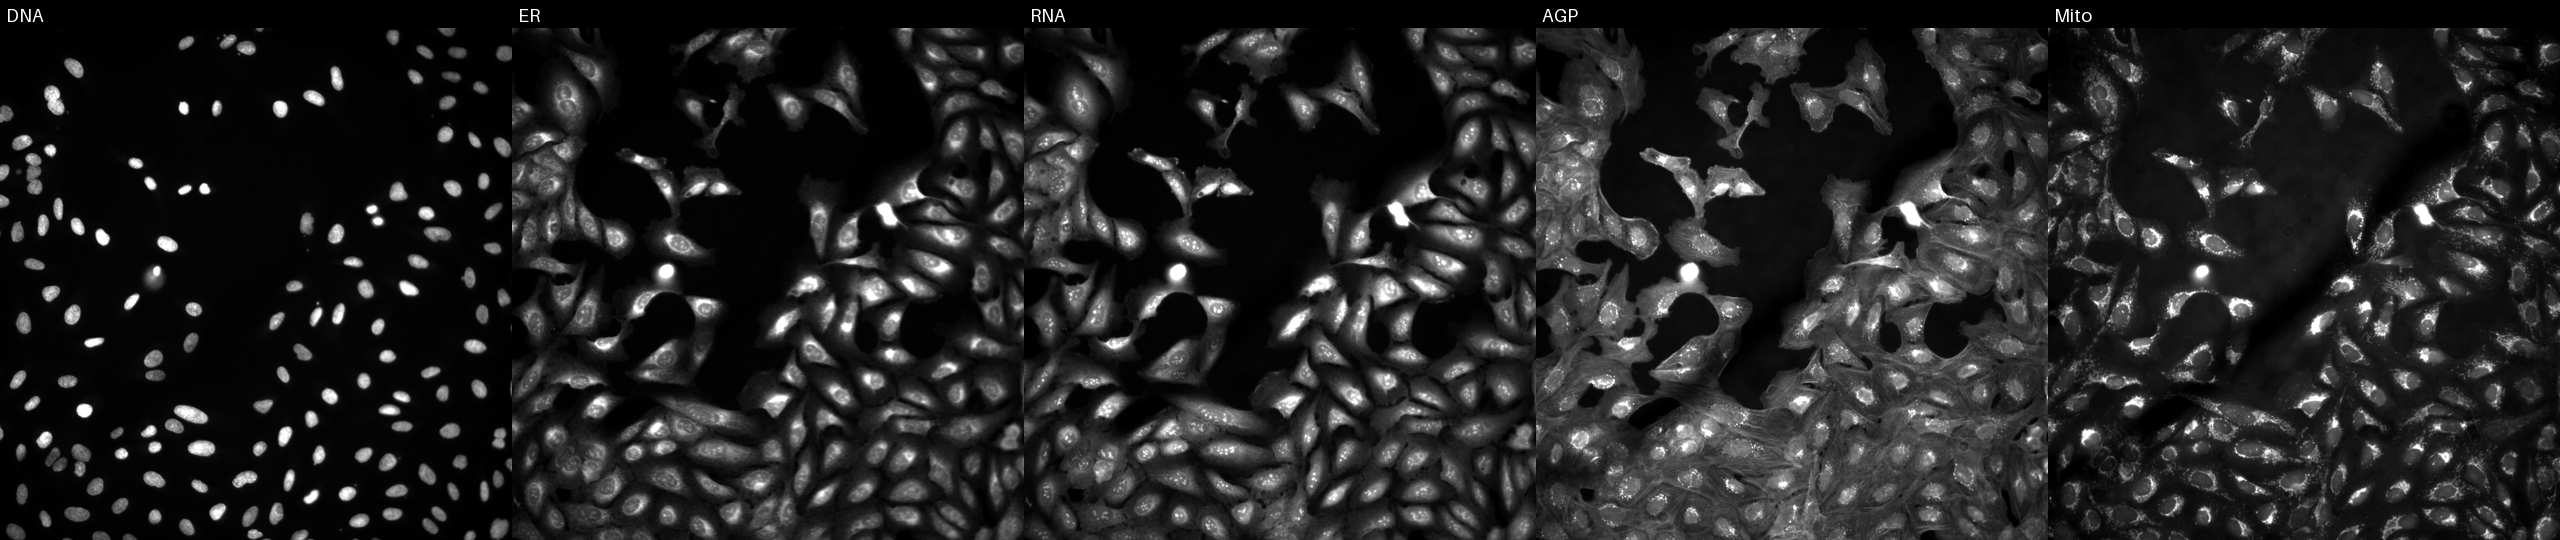
The five panels, left to right, show DNA (nuclei); ER (endoplasmic reticulum); RNA (nucleoli and cytoplasmic RNA); AGP (actin cytoskeleton, Golgi, and plasma membrane); Mito (mitochondria). U2OS osteosarcoma cells in an empty control well (no perturbation) (JUMP id JCP2022_999999). Cell Painting assay, JUMP-CP dataset. Source 4, plate BR00124793, well A23.